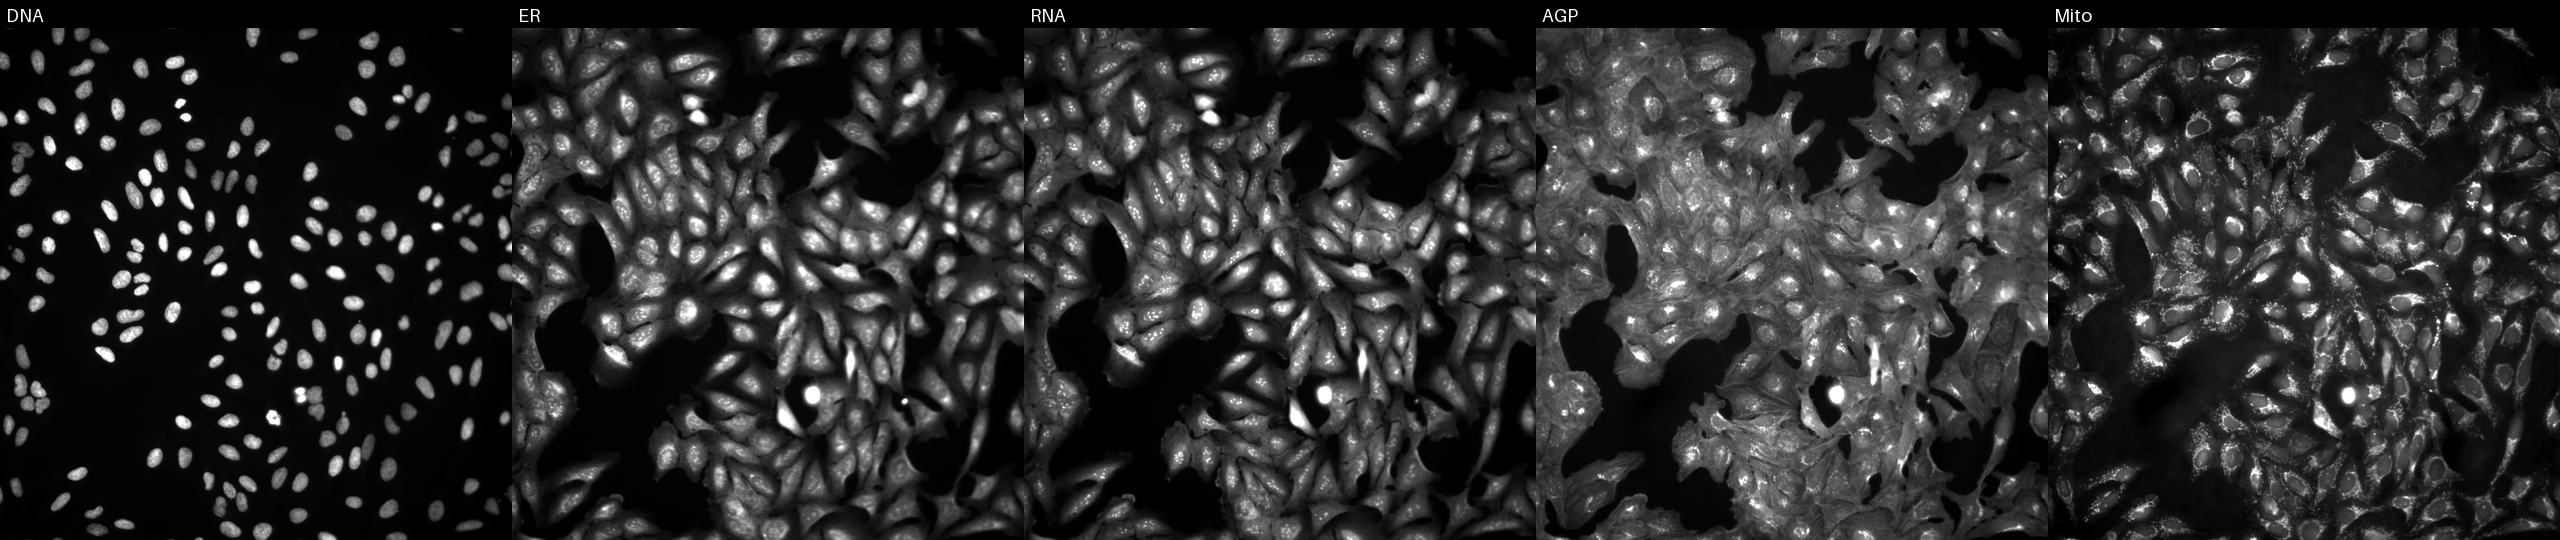
Five-channel Cell Painting image of U2OS cells in an empty control well (no perturbation) (JUMP id JCP2022_999999). The five panels, left to right, show DNA (nuclei); ER (endoplasmic reticulum); RNA (nucleoli and cytoplasmic RNA); AGP (actin cytoskeleton, Golgi, and plasma membrane); Mito (mitochondria).